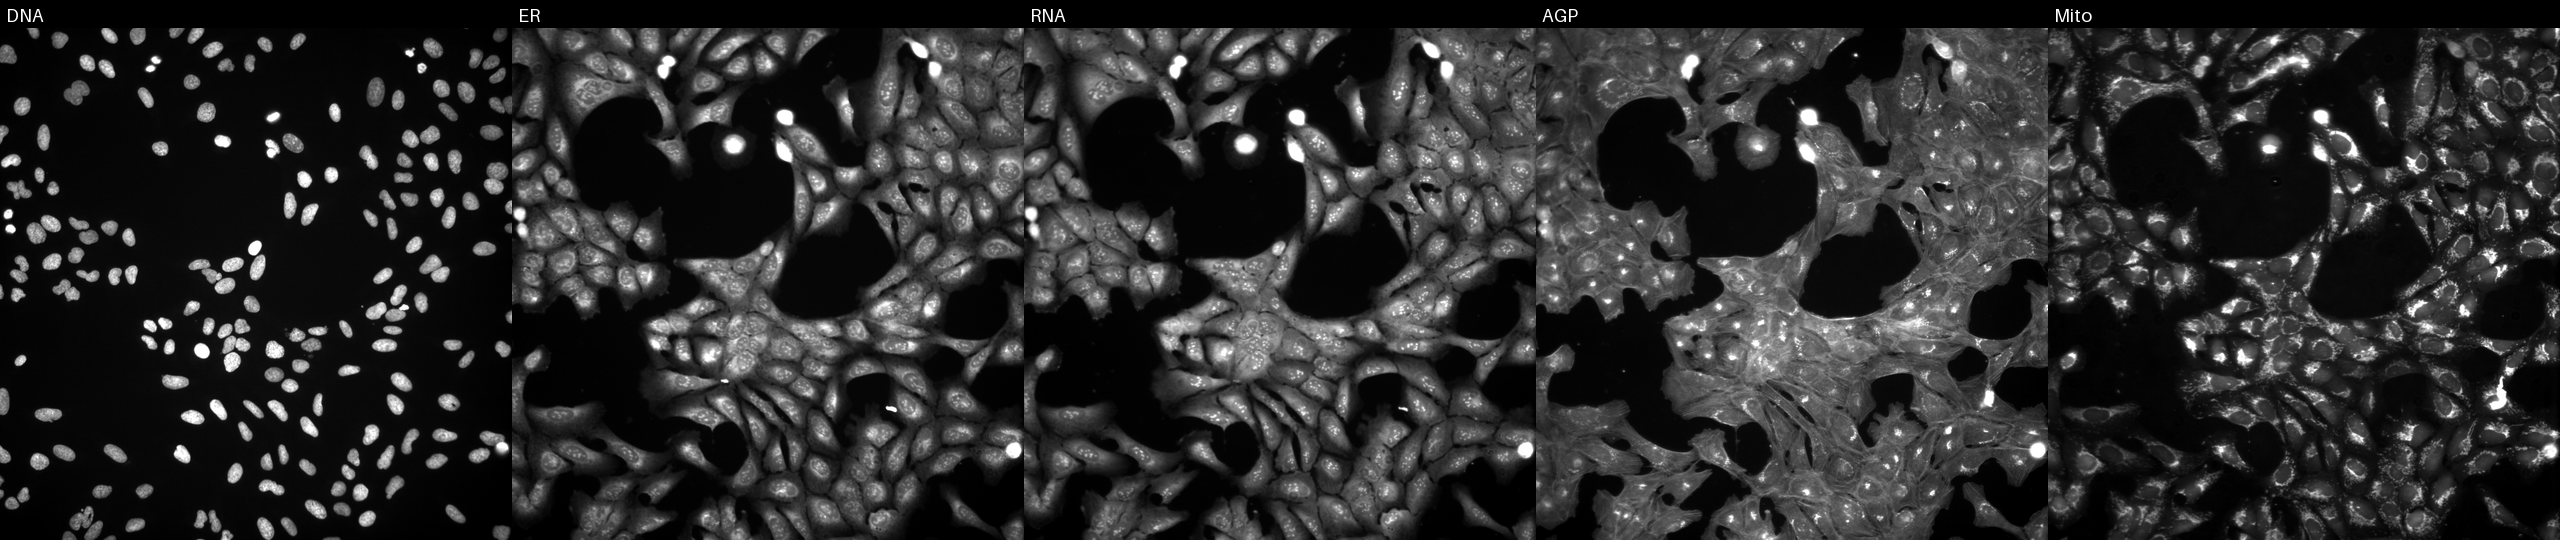
U2OS cells, Cell Painting assay, treated with a small-molecule compound (InChIKey ROBYKNONIPZMTK-UHFFFAOYSA-N) [SMILES: O=Nc1c(O)[nH]c2c(Cl)c(Cl)ccc12] (JUMP id JCP2022_079617). From left to right: Hoechst 33342, concanavalin A, SYTO 14, phalloidin and WGA, MitoTracker. Each panel is percentile-stretched 16-bit fluorescence. Source 3, plate JCPQC052, well B05.